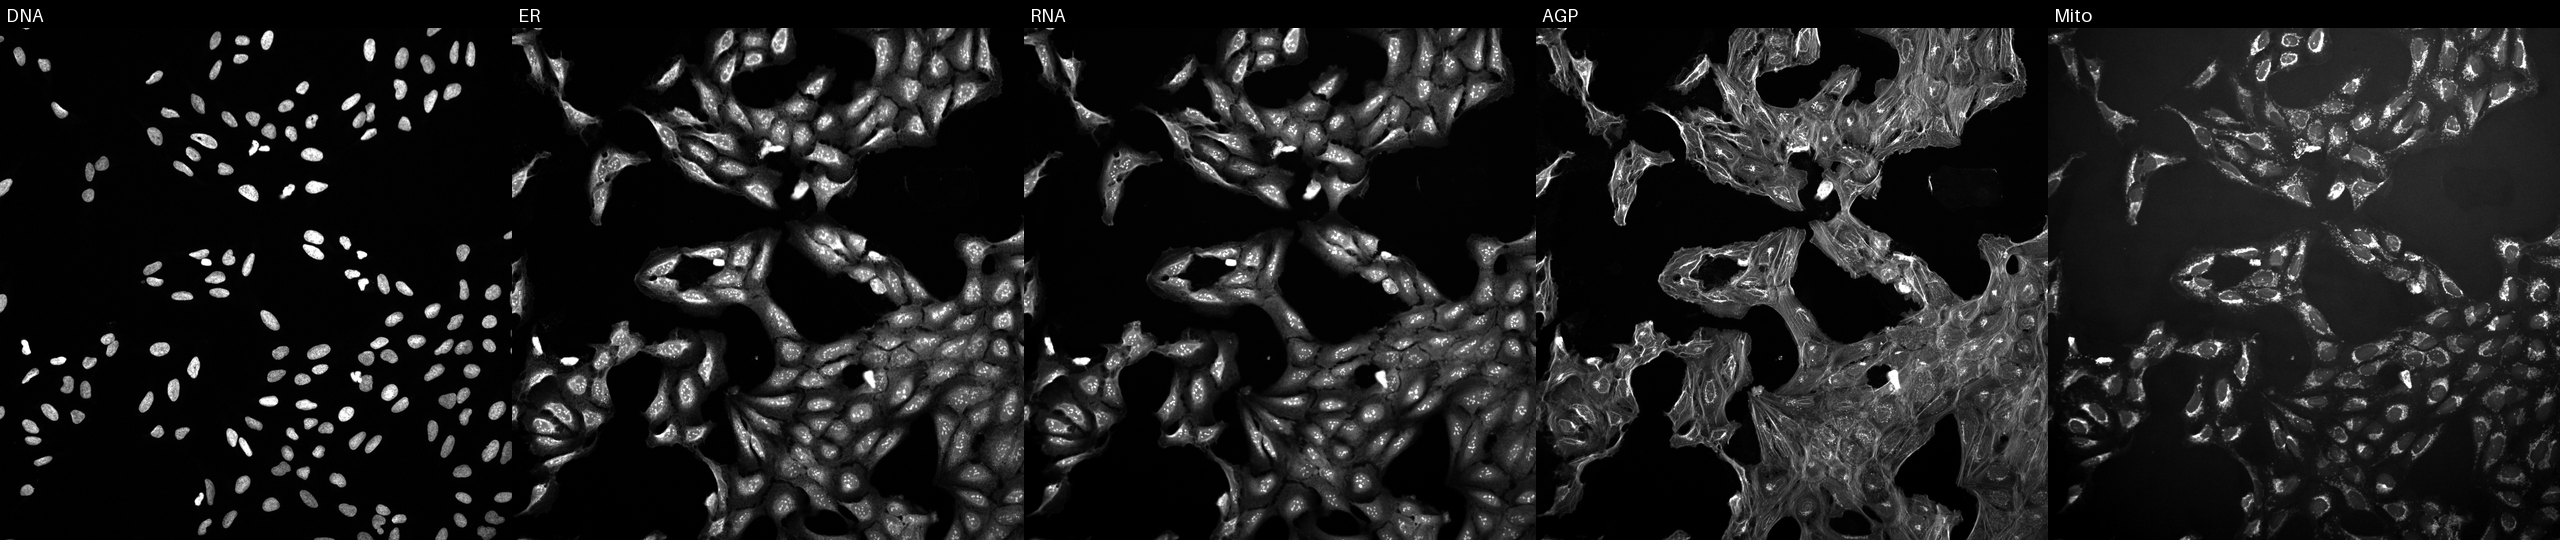
JUMP Cell Painting — TARGET2 plate. U2OS cells exposed to a small-molecule compound (InChIKey XDFKWGIBQMHSOH-UHFFFAOYSA-N) (JUMP id JCP2022_102917). From left to right: DNA (nuclei); ER (endoplasmic reticulum); RNA (nucleoli and cytoplasmic RNA); AGP (actin cytoskeleton, Golgi, and plasma membrane); Mito (mitochondria).